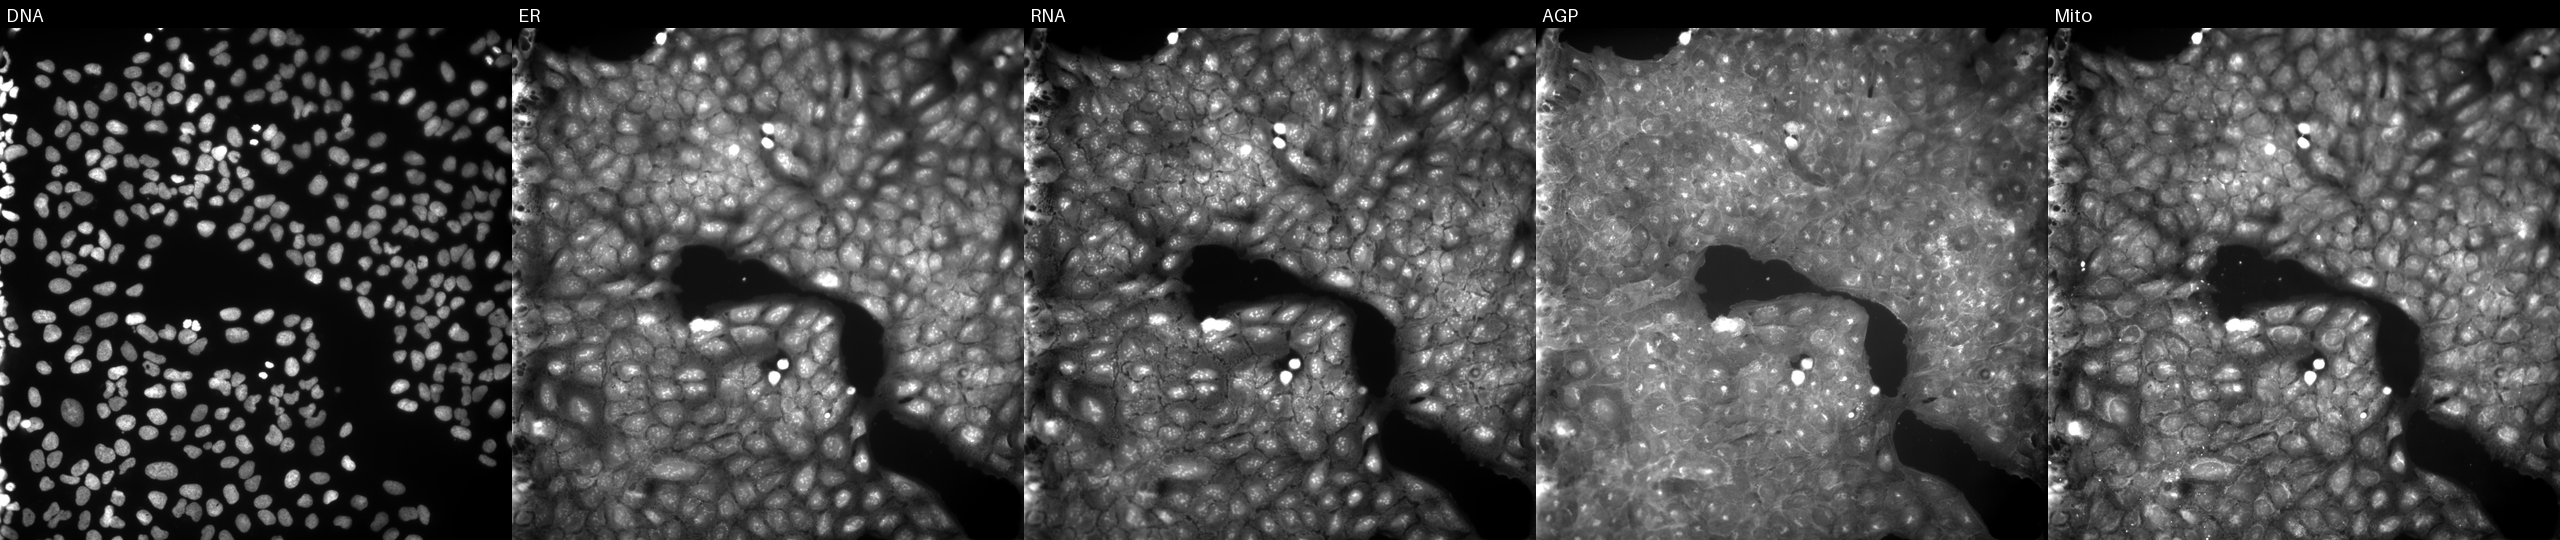
U2OS cells, Cell Painting assay, perturbed with a small-molecule compound (InChIKey AILDWCAZEJDLRS-UHFFFAOYSA-N) [SMILES: O=C1c2cccc3c(N4CCOCC4)ccc(c23)C(=O)N1c1cc(Cl)ccc1O] (JUMP id JCP2022_001604). Channels (left→right): Hoechst 33342, concanavalin A, SYTO 14, phalloidin and WGA, MitoTracker. Each panel is percentile-stretched 16-bit fluorescence. Source 9, plate GR00003381, well X09.